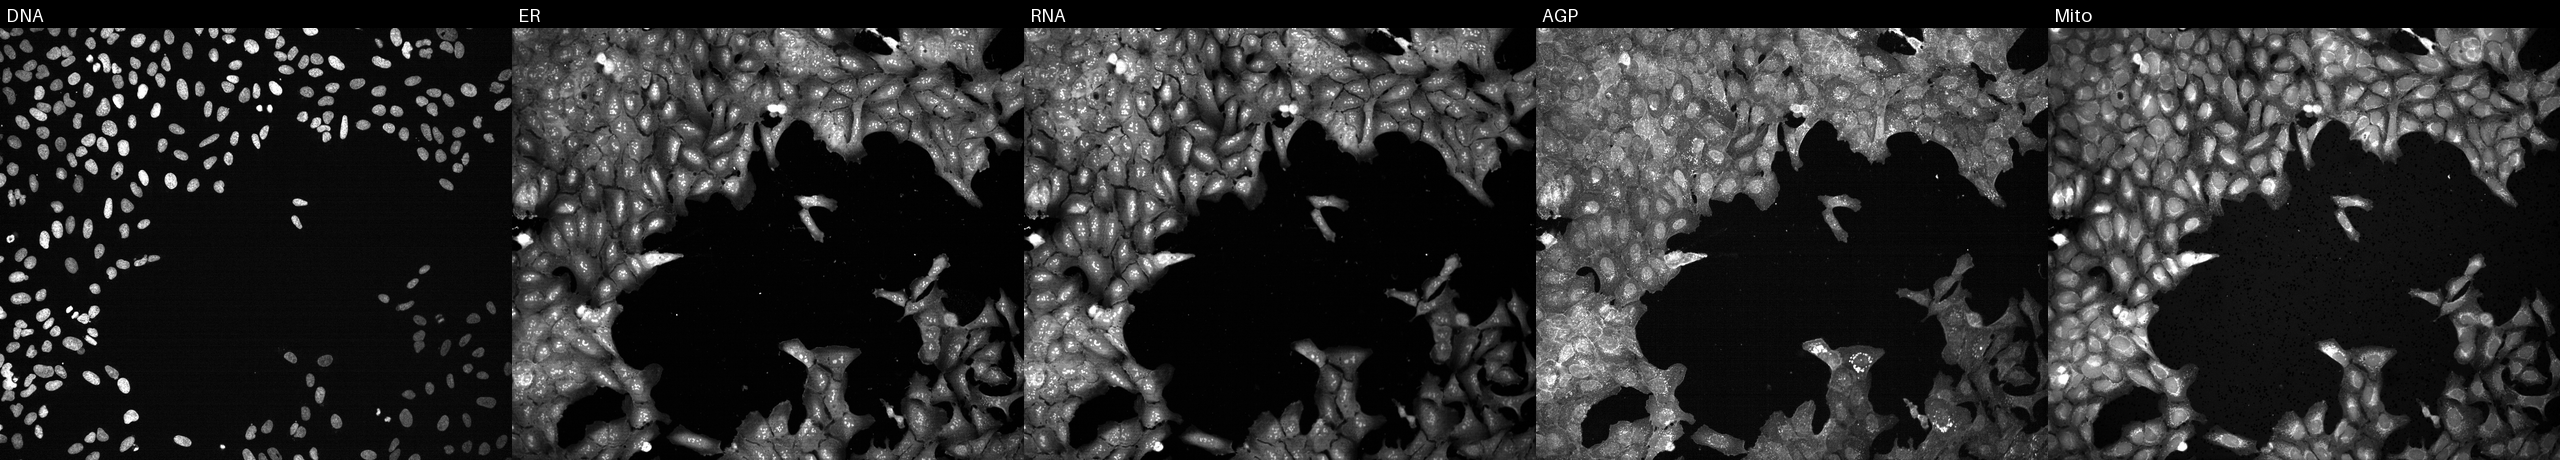
JUMP Cell Painting — CRISPR plate. U2OS cells following CRISPR knockout of ENTPD1 (JUMP id JCP2022_802122). Channels (left→right): Hoechst 33342, concanavalin A, SYTO 14, phalloidin and WGA, MitoTracker.